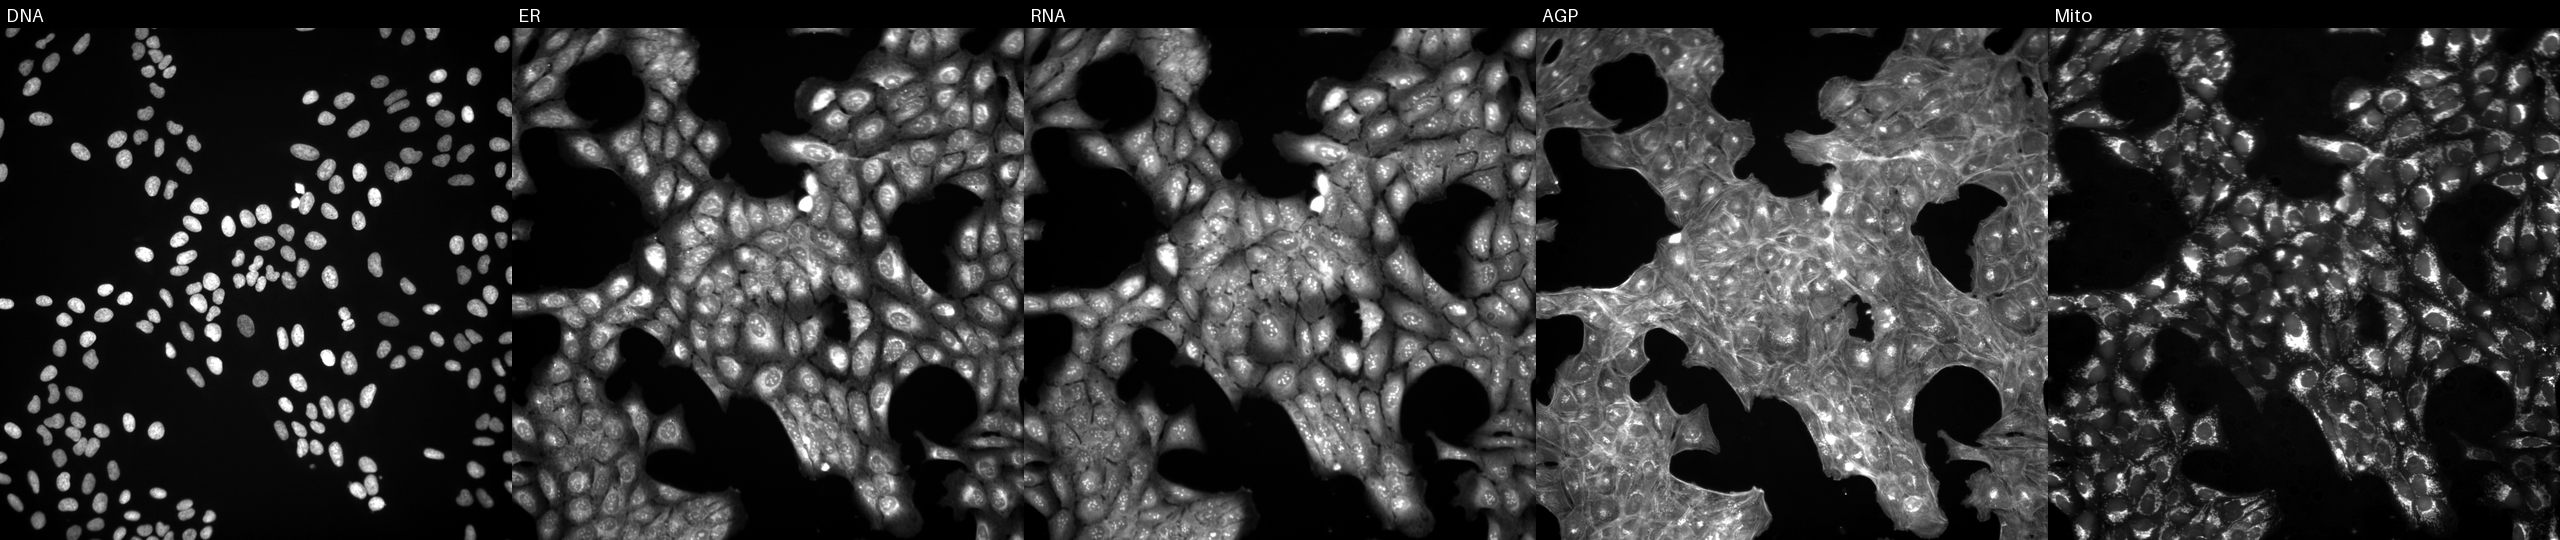
High-content fluorescence microscopy (Cell Painting). Cell line: U2OS. Perturbation: perturbed with a small-molecule compound (InChIKey HKQYGTCOTHHOMP-UHFFFAOYSA-N). From left to right: Hoechst 33342, concanavalin A, SYTO 14, phalloidin and WGA, MitoTracker. Source 3, plate JCPQC051, well P16.